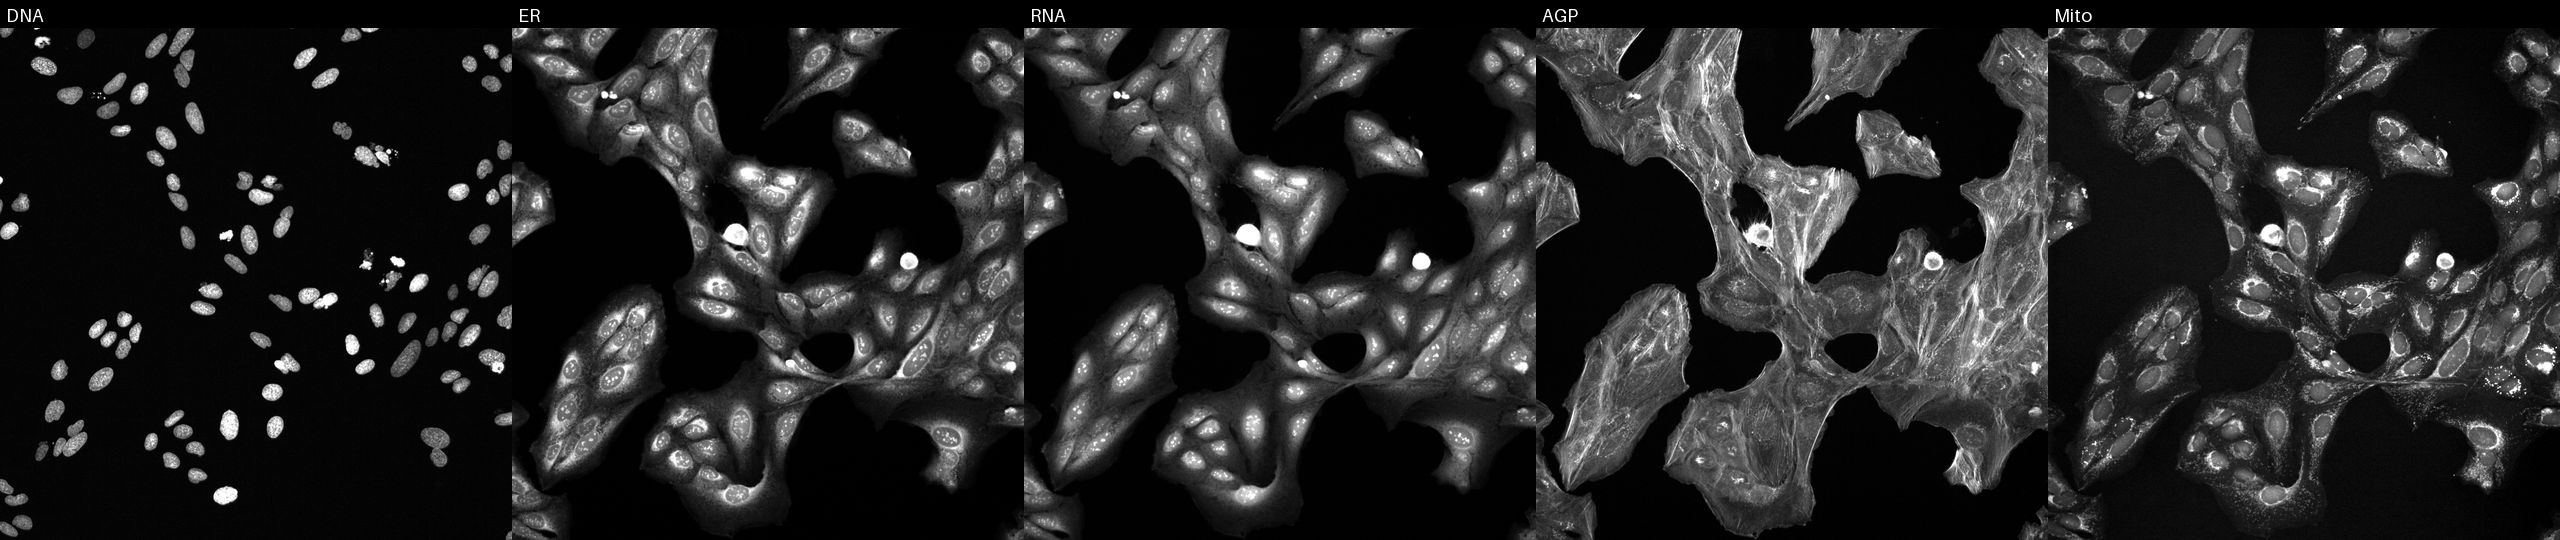
U2OS cells, Cell Painting assay, treated with a small-molecule compound (InChIKey PMXCMJLOPOFPBT-UHFFFAOYSA-N). Panels show, left to right, Hoechst 33342, concanavalin A, SYTO 14, phalloidin and WGA, MitoTracker. Each panel is percentile-stretched 16-bit fluorescence.